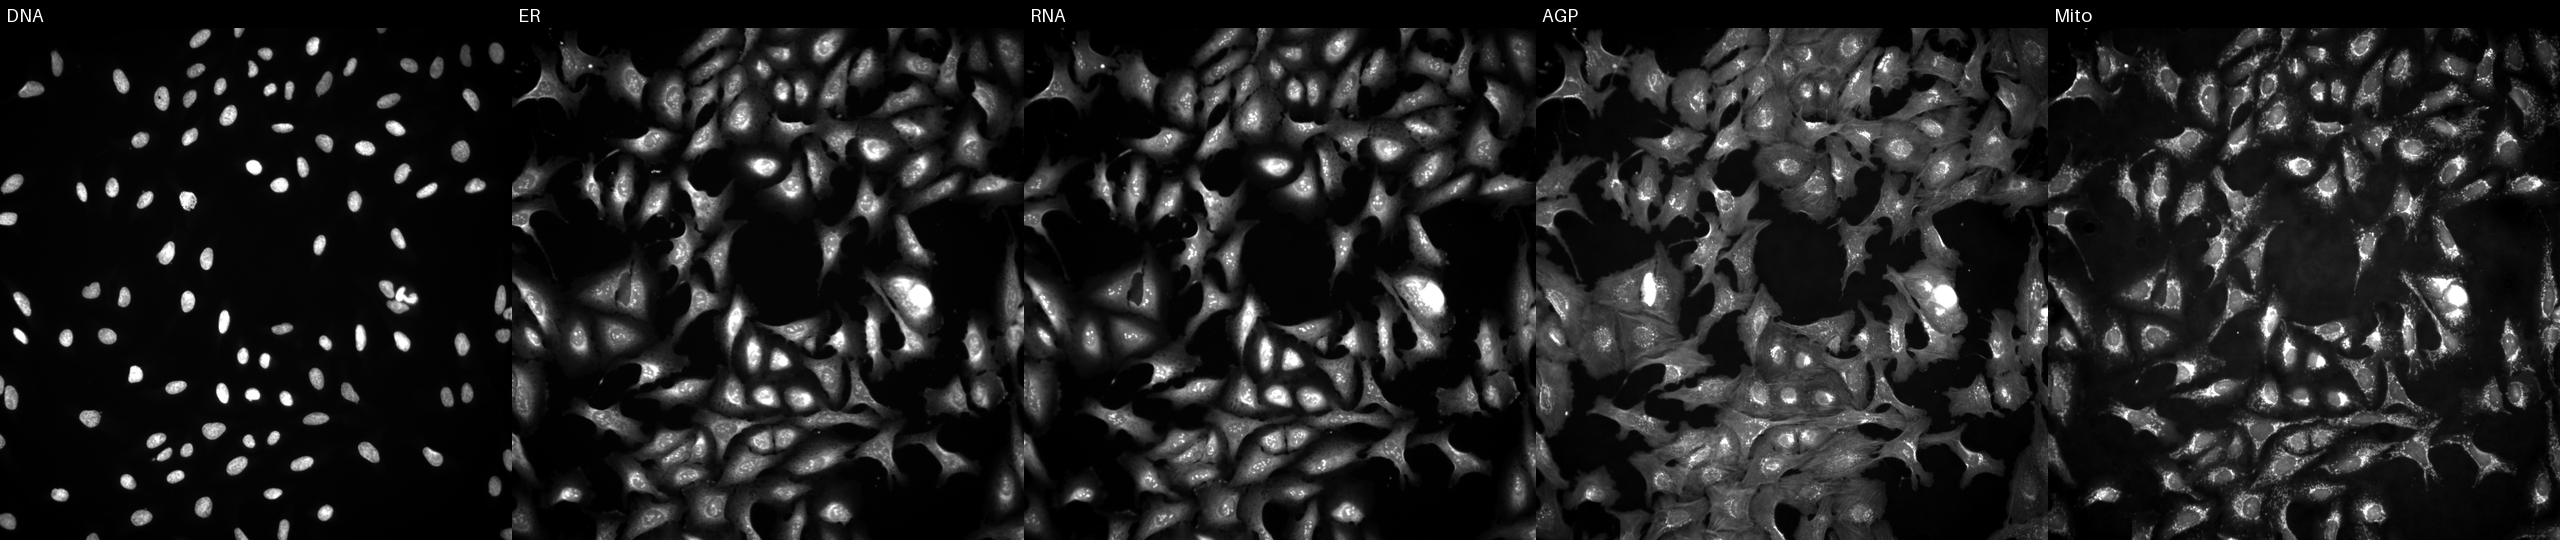
Five-channel Cell Painting image of U2OS cells expressing LacZ (ORF negative control). From left to right: DNA (nuclei); ER (endoplasmic reticulum); RNA (nucleoli and cytoplasmic RNA); AGP (actin cytoskeleton, Golgi, and plasma membrane); Mito (mitochondria).